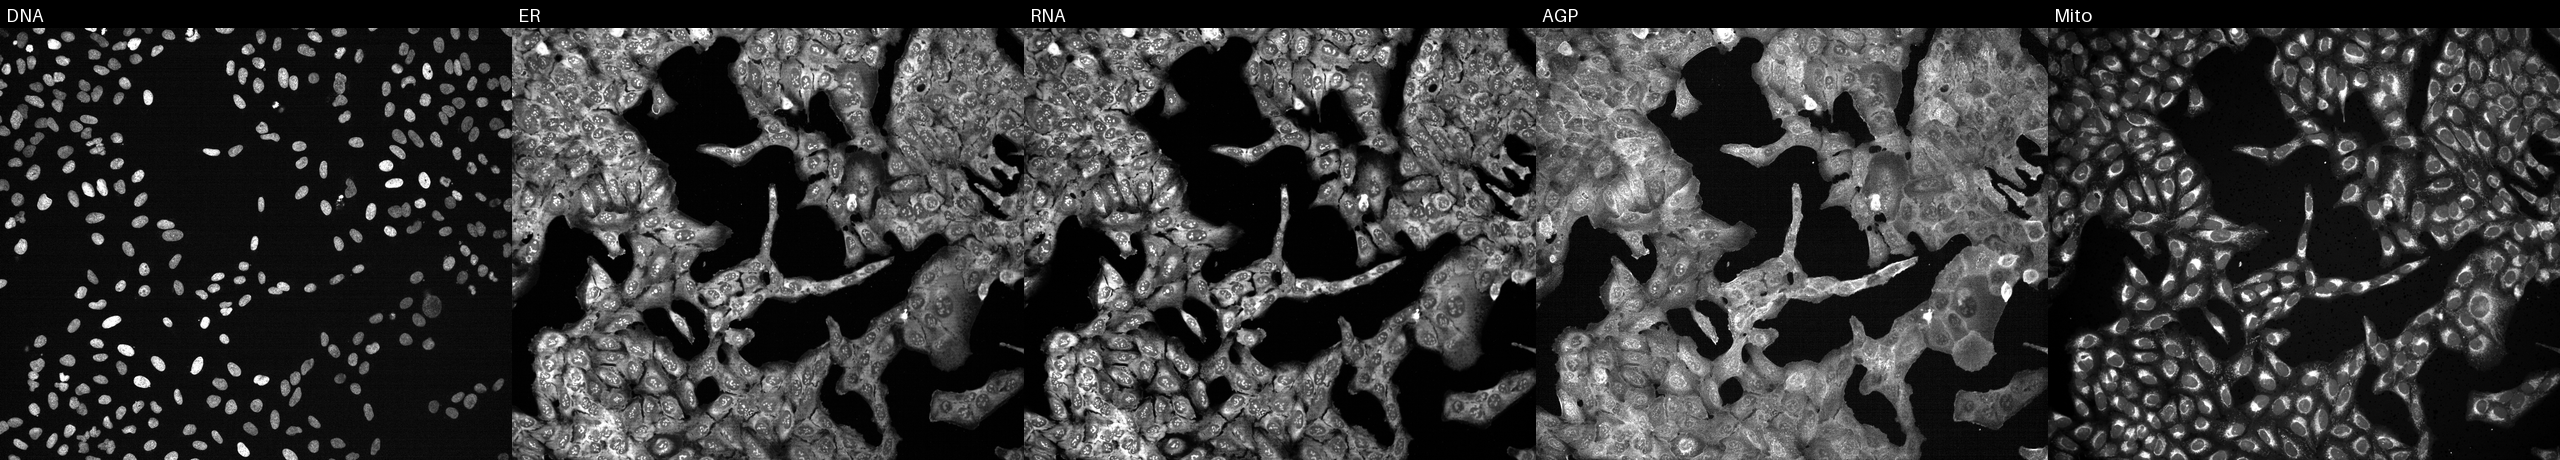
U2OS cells, Cell Painting assay, with VCL knocked out by CRISPR (JUMP id JCP2022_807633). Channels (left→right): Hoechst 33342, concanavalin A, SYTO 14, phalloidin and WGA, MitoTracker. Each panel is percentile-stretched 16-bit fluorescence.